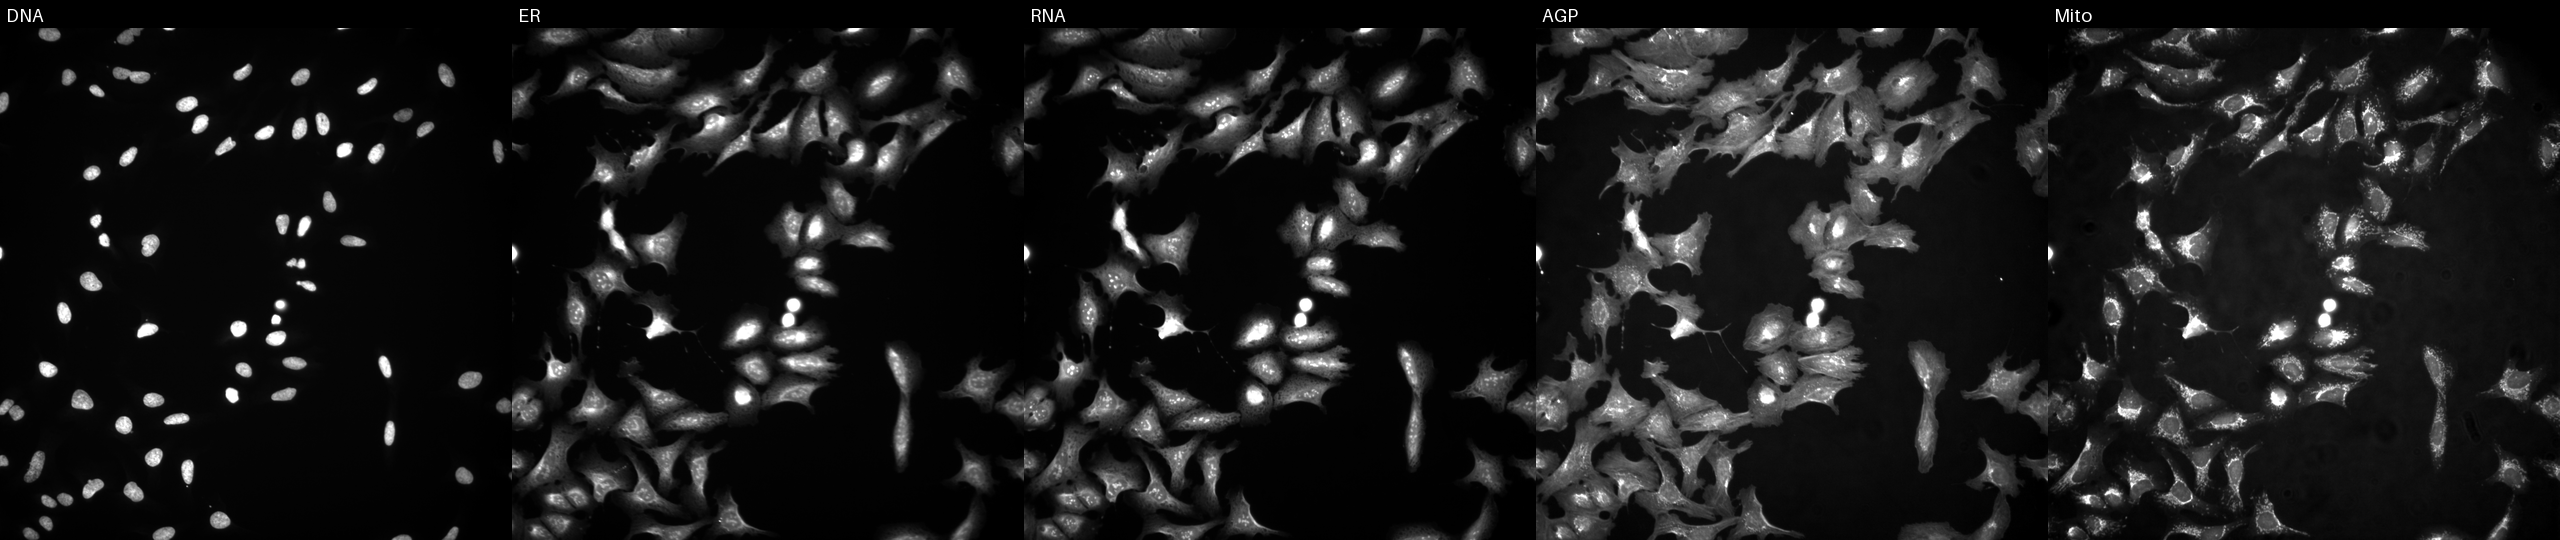
JUMP Cell Painting — ORF plate. U2OS cells expressing eGFP (ORF positive control). Panels show, left to right, DNA, ER, RNA, AGP, and Mito.